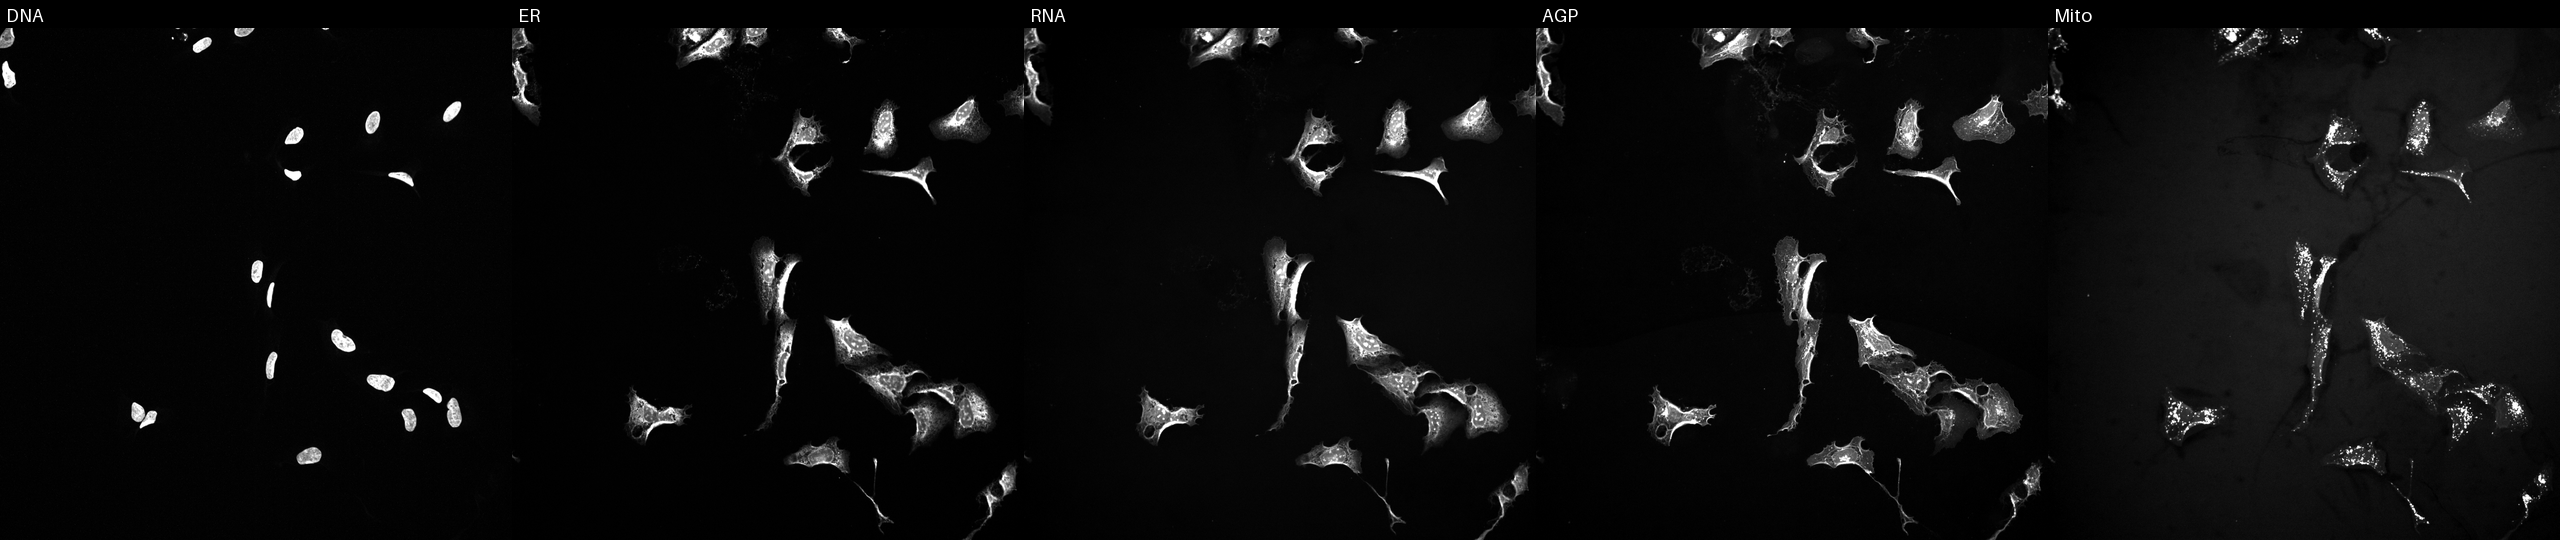
JUMP Cell Painting — TARGET2 plate. U2OS cells perturbed with a small-molecule compound (InChIKey QNRODODTMXCRKU-UHFFFAOYSA-N) [SMILES: c1ccc(-c2ccc(CN=c3[nH]c(-c4ccccn4)nnc3-c3ccccc3)cc2)cc1]. Panels show, left to right, DNA (nuclei); ER (endoplasmic reticulum); RNA (nucleoli and cytoplasmic RNA); AGP (actin cytoskeleton, Golgi, and plasma membrane); Mito (mitochondria). Source 10, plate Dest210803-153958, well O13.